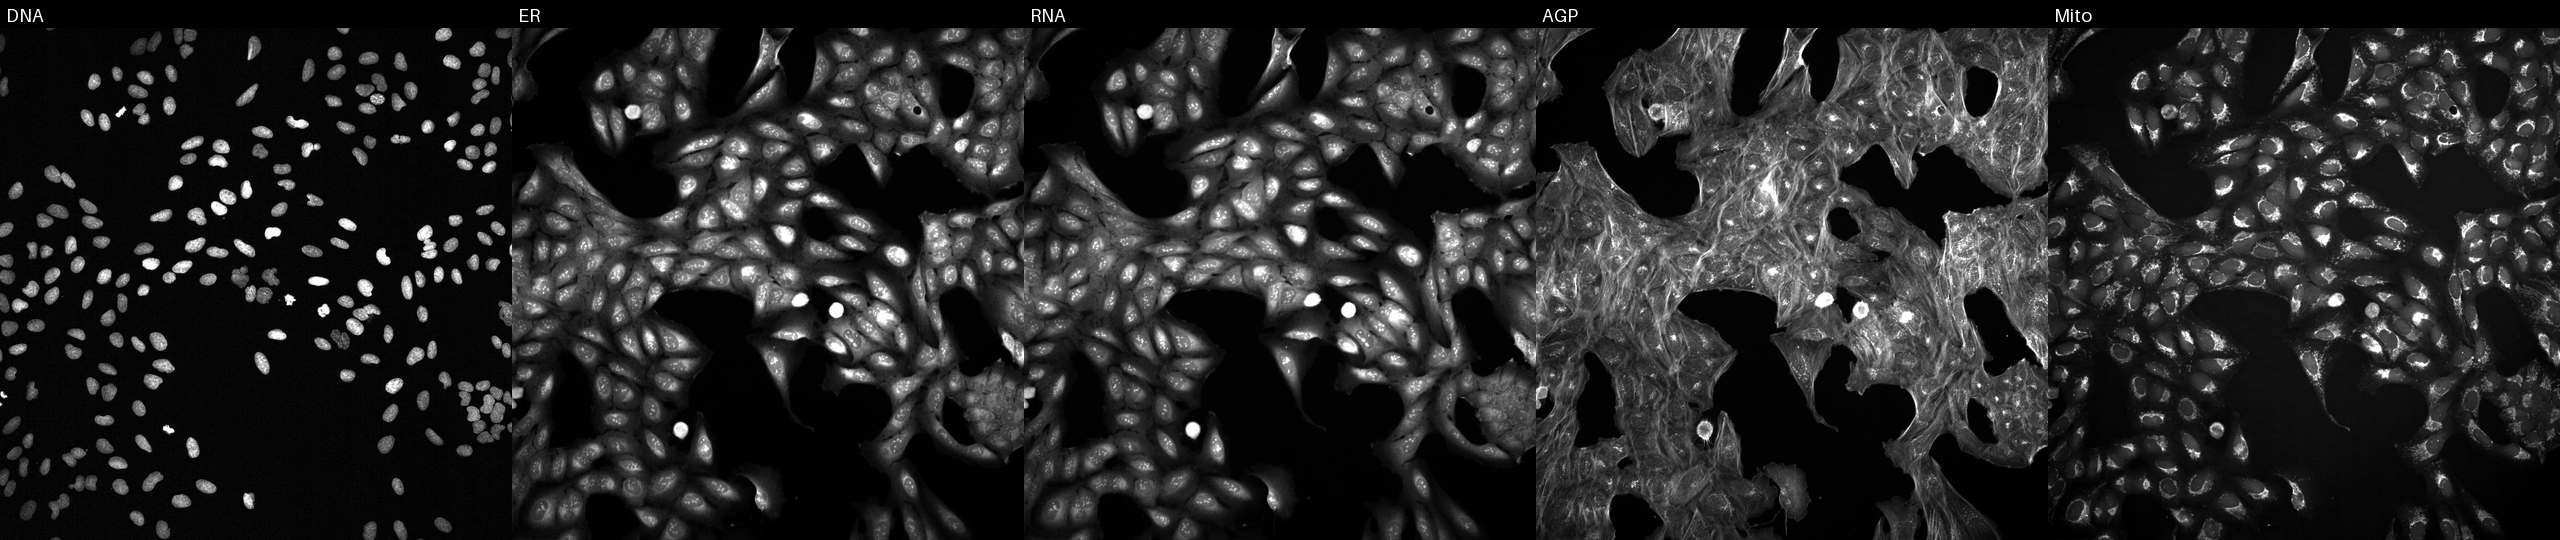
U2OS cells, Cell Painting assay, treated with a small-molecule compound (InChIKey QIHBWVVVRYYYRO-UHFFFAOYSA-N). Channels (left→right): Hoechst 33342, concanavalin A, SYTO 14, phalloidin and WGA, MitoTracker. Each panel is percentile-stretched 16-bit fluorescence. Source 2, plate 1053600674, well H16.